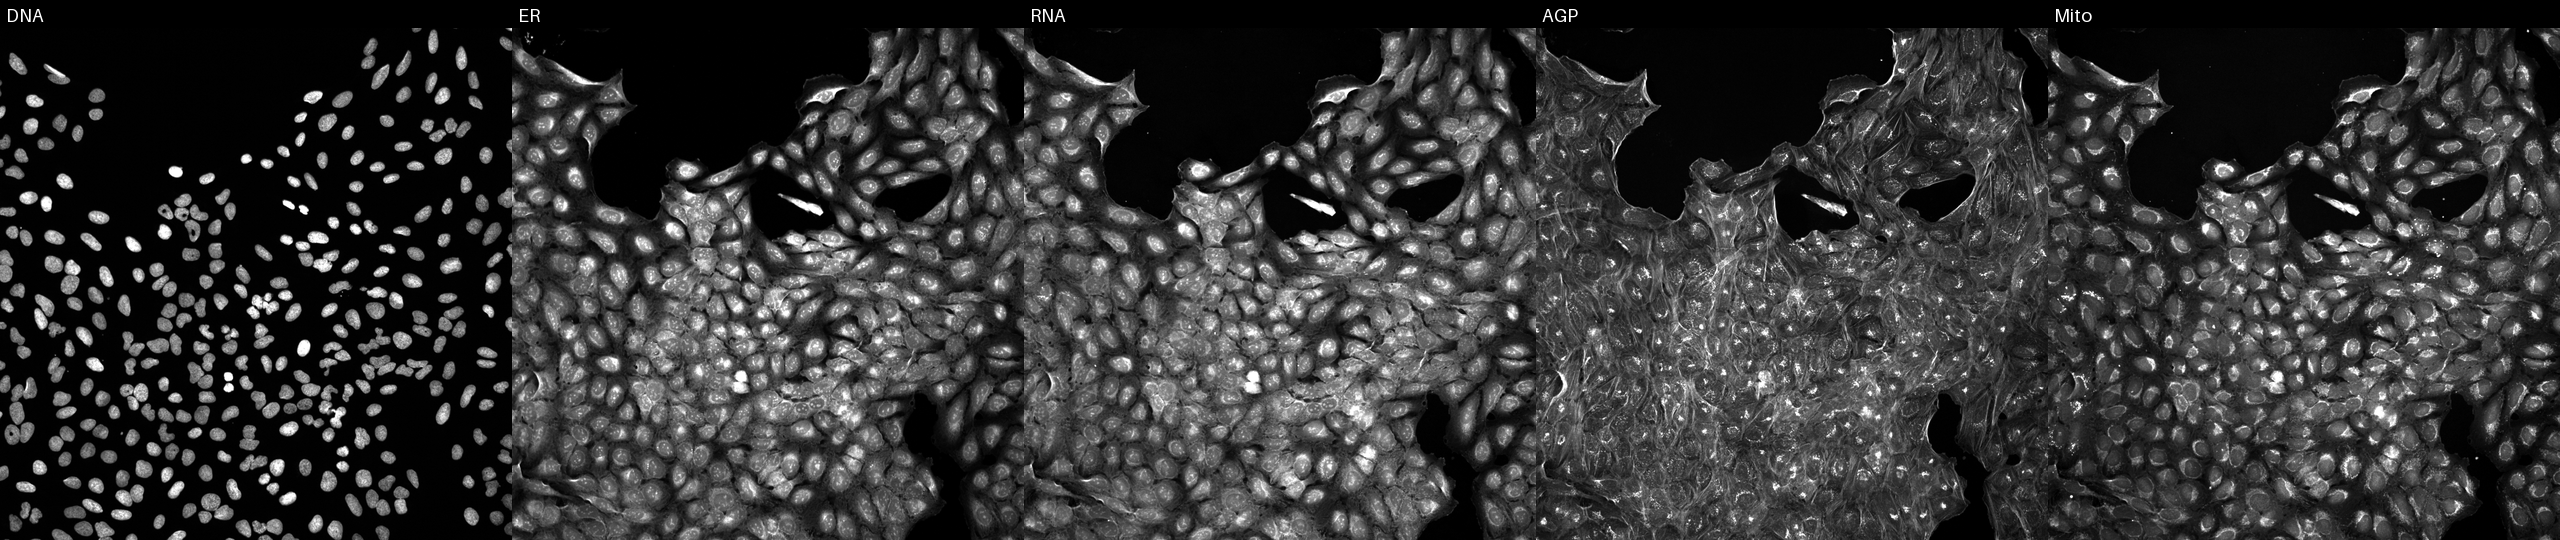
High-content fluorescence microscopy (Cell Painting). Cell line: U2OS. Perturbation: perturbed with a small-molecule compound. From left to right: DNA, ER, RNA, AGP, and Mito. Source 5, plate APTJUM105, well B21.